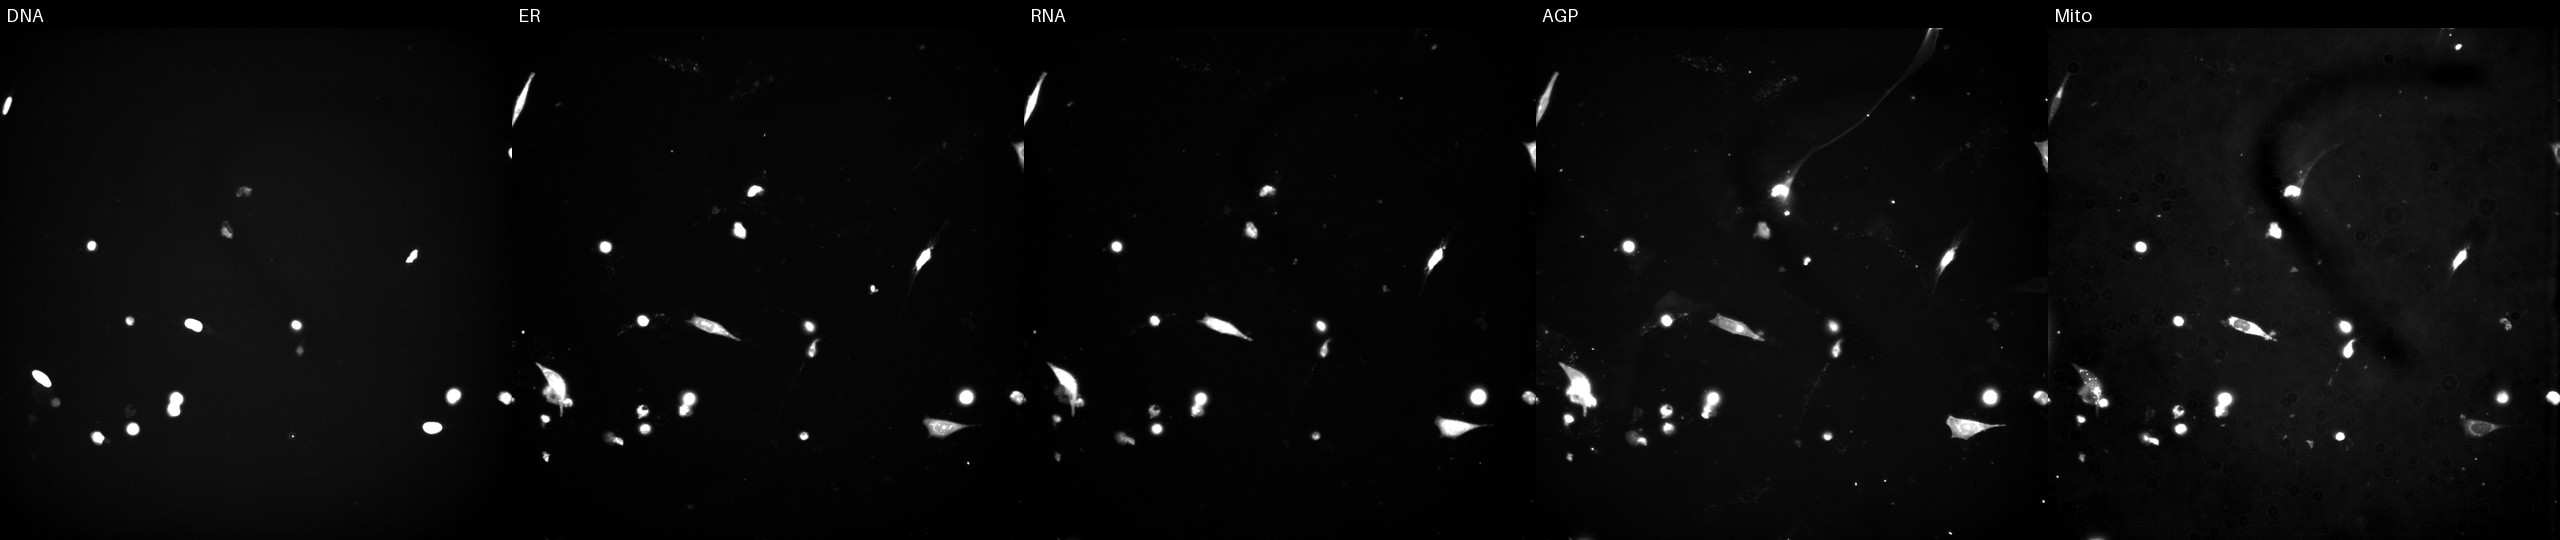
Five-channel Cell Painting image of U2OS cells perturbed with a small-molecule compound (InChIKey SOOPLNPQGWJZHY-UHFFFAOYSA-N). The five panels, left to right, show DNA (nuclei); ER (endoplasmic reticulum); RNA (nucleoli and cytoplasmic RNA); AGP (actin cytoskeleton, Golgi, and plasma membrane); Mito (mitochondria).